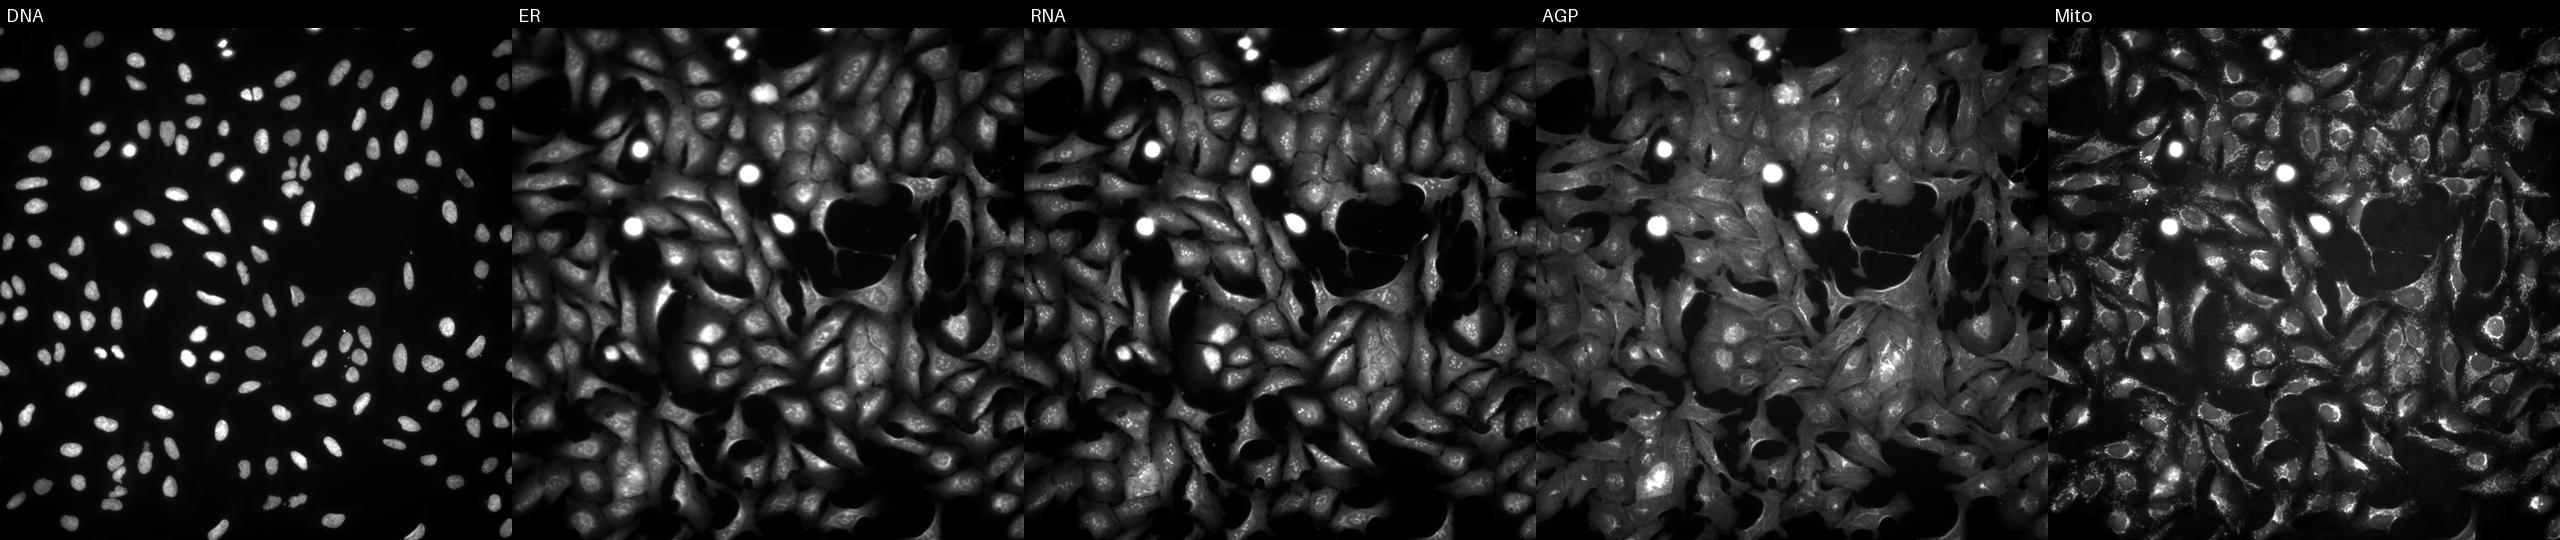
High-content fluorescence microscopy (Cell Painting). Cell line: U2OS. Perturbation: transduced with an ORF construct for BGN. Panels show, left to right, DNA (nuclei); ER (endoplasmic reticulum); RNA (nucleoli and cytoplasmic RNA); AGP (actin cytoskeleton, Golgi, and plasma membrane); Mito (mitochondria). Source 4, plate BR00123509, well E05.